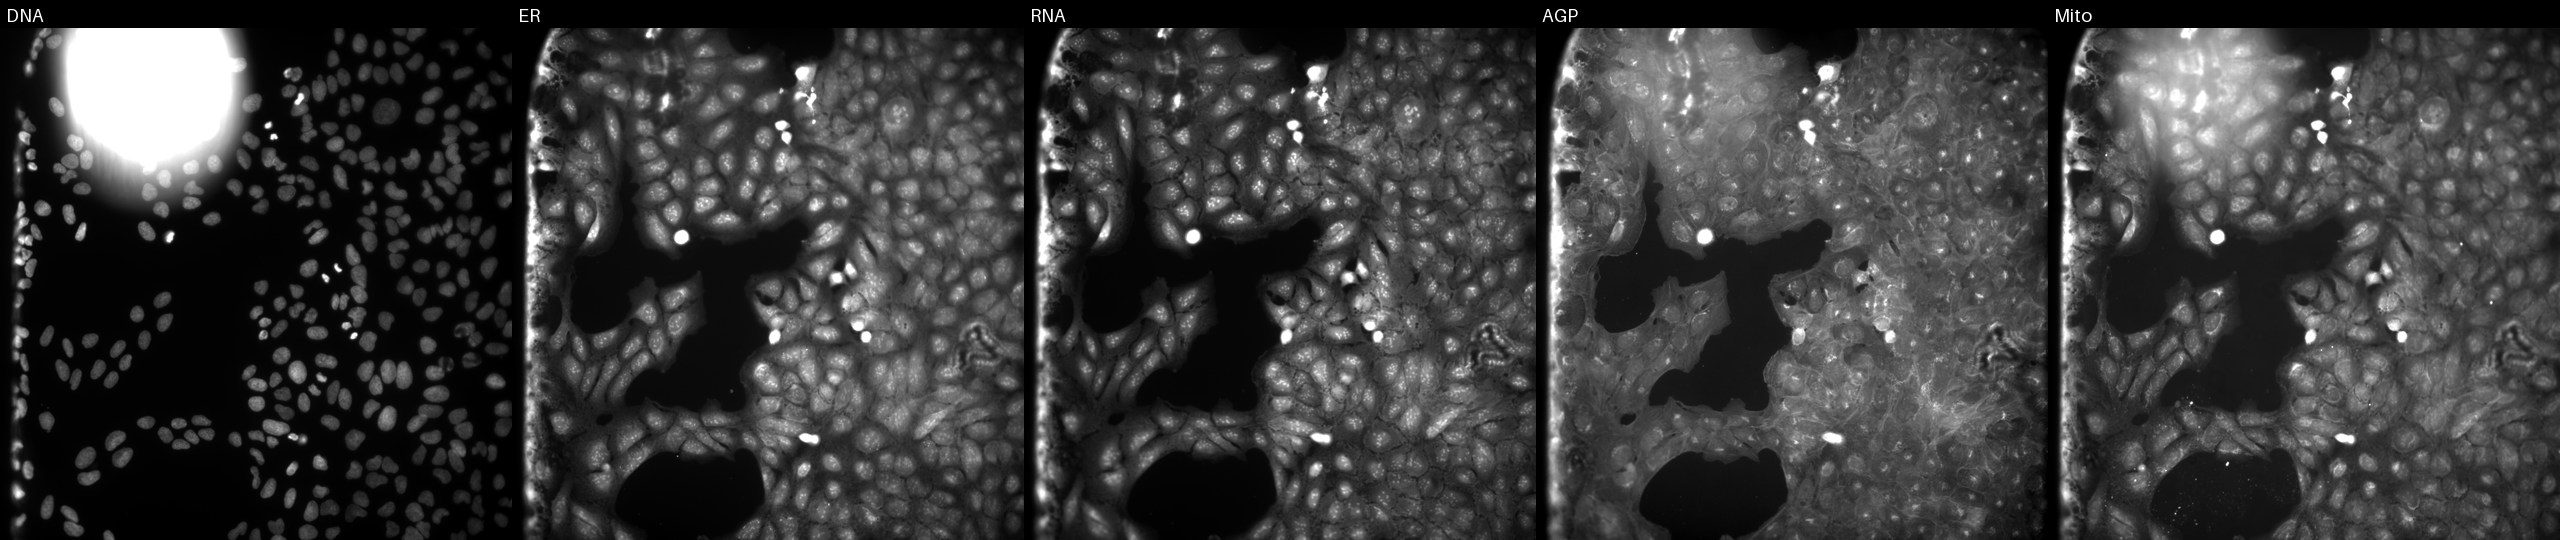
Five-channel Cell Painting image of U2OS cells treated with a small-molecule compound (InChIKey YWBDETADHUIETM-UHFFFAOYSA-N). From left to right: DNA, ER, RNA, AGP, and Mito. Source 9, plate GR00003382, well X03.